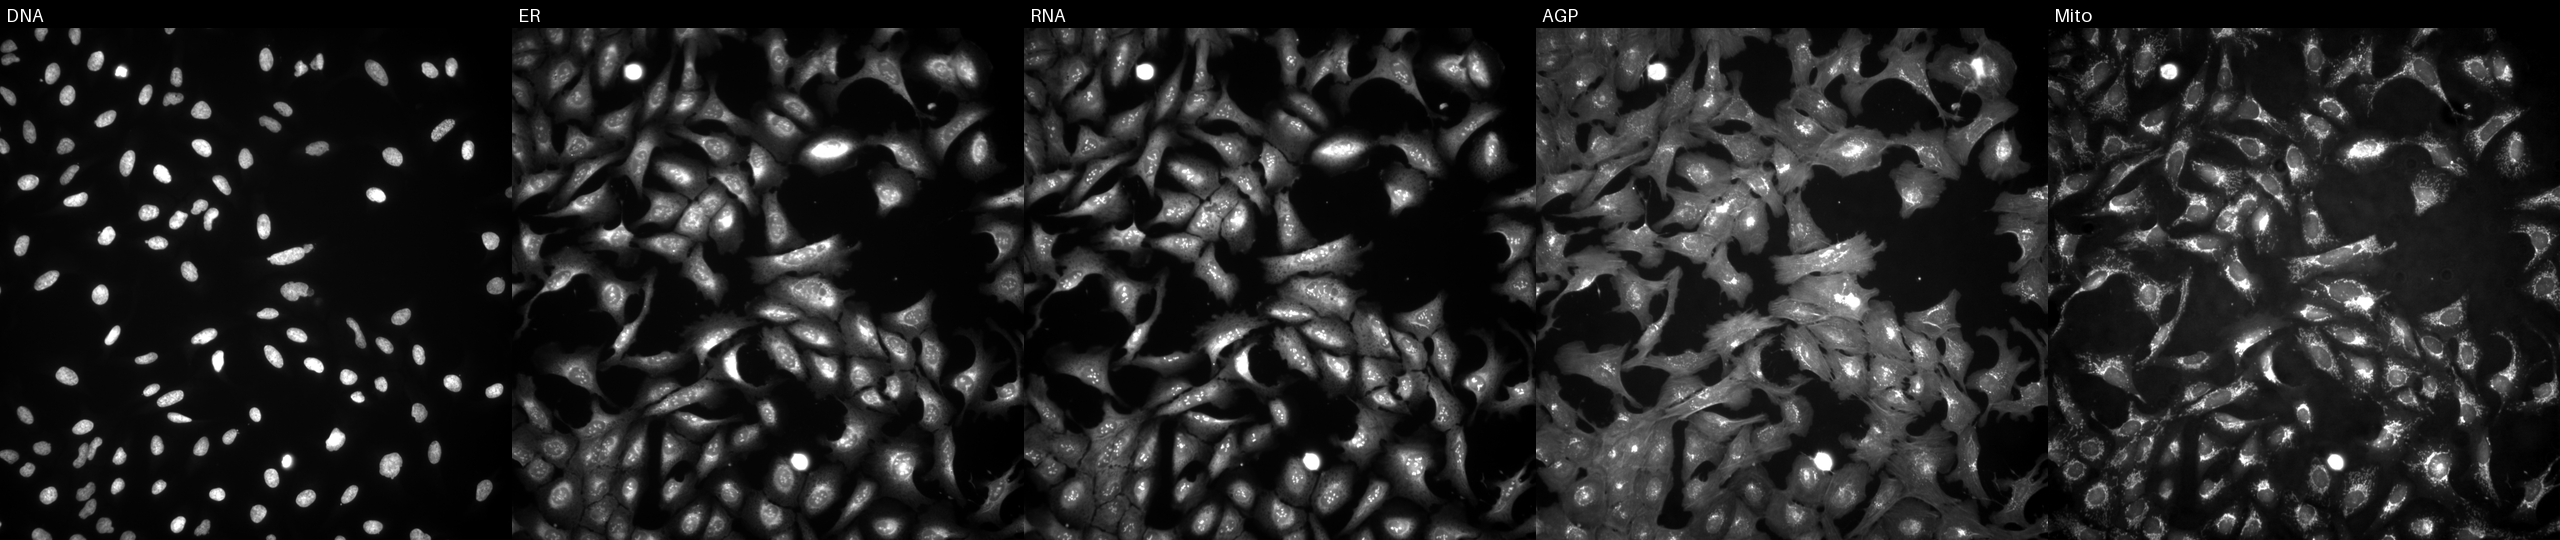
JUMP Cell Painting — ORF plate. U2OS cells with ANKRD36BP1 overexpressed (ORF) (JUMP id JCP2022_909566). The five panels, left to right, show DNA, ER, RNA, AGP, and Mito. Source 4, plate BR00123509, well F09.